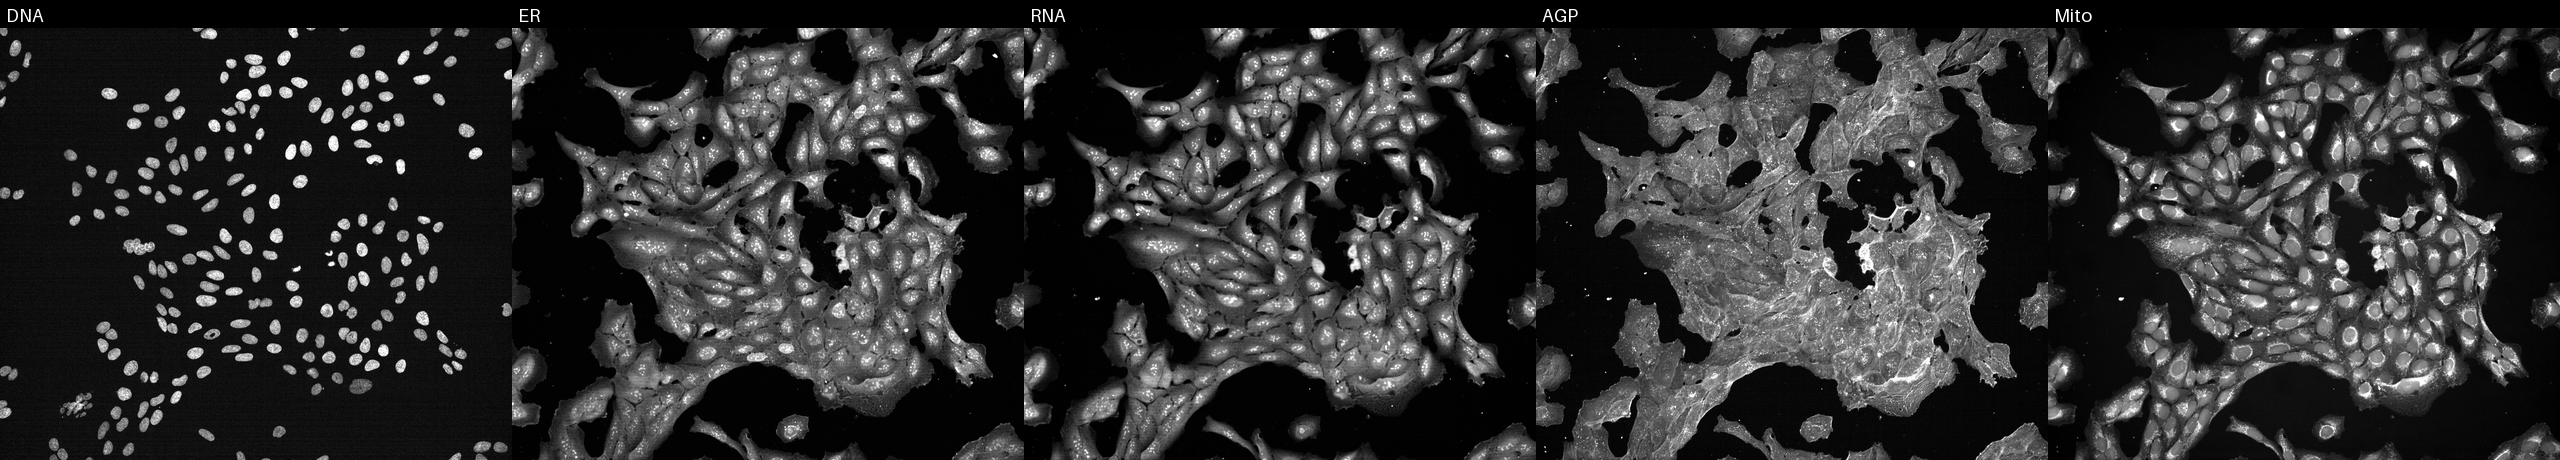
This image strip shows the five Cell Painting channels for a single field of U2OS cells treated with a small-molecule compound (InChIKey LGEQQWMQCRIYKG-UHFFFAOYSA-N). From left to right: DNA, ER, RNA, AGP, and Mito.